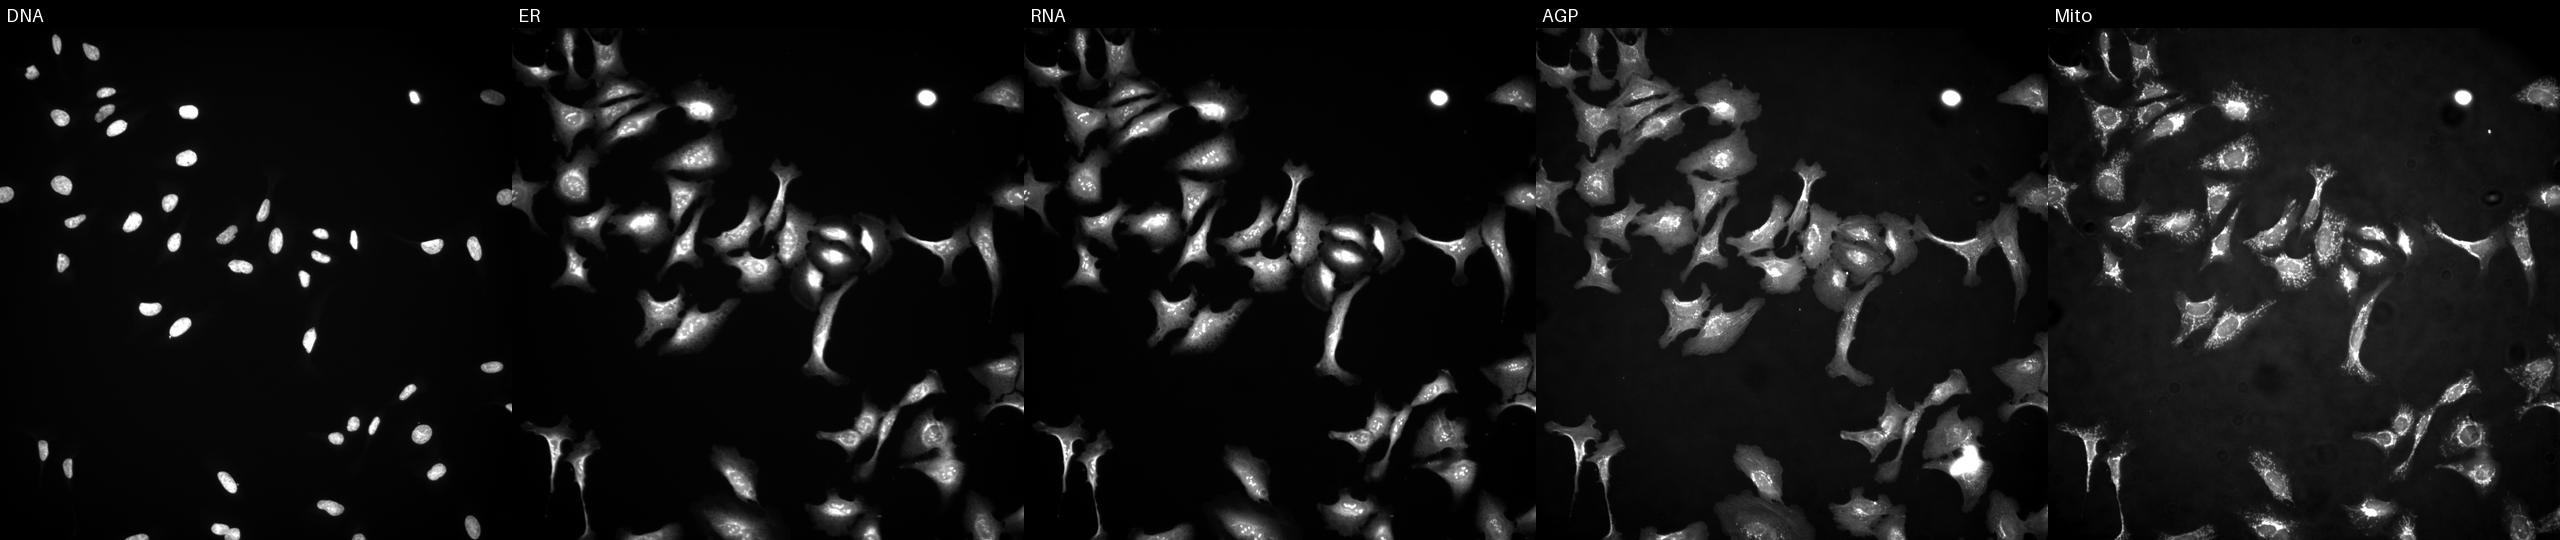
Five-channel Cell Painting image of U2OS cells transduced with an ORF construct for TPM3 (JUMP id JCP2022_912344). Channels (left→right): Hoechst 33342, concanavalin A, SYTO 14, phalloidin and WGA, MitoTracker.